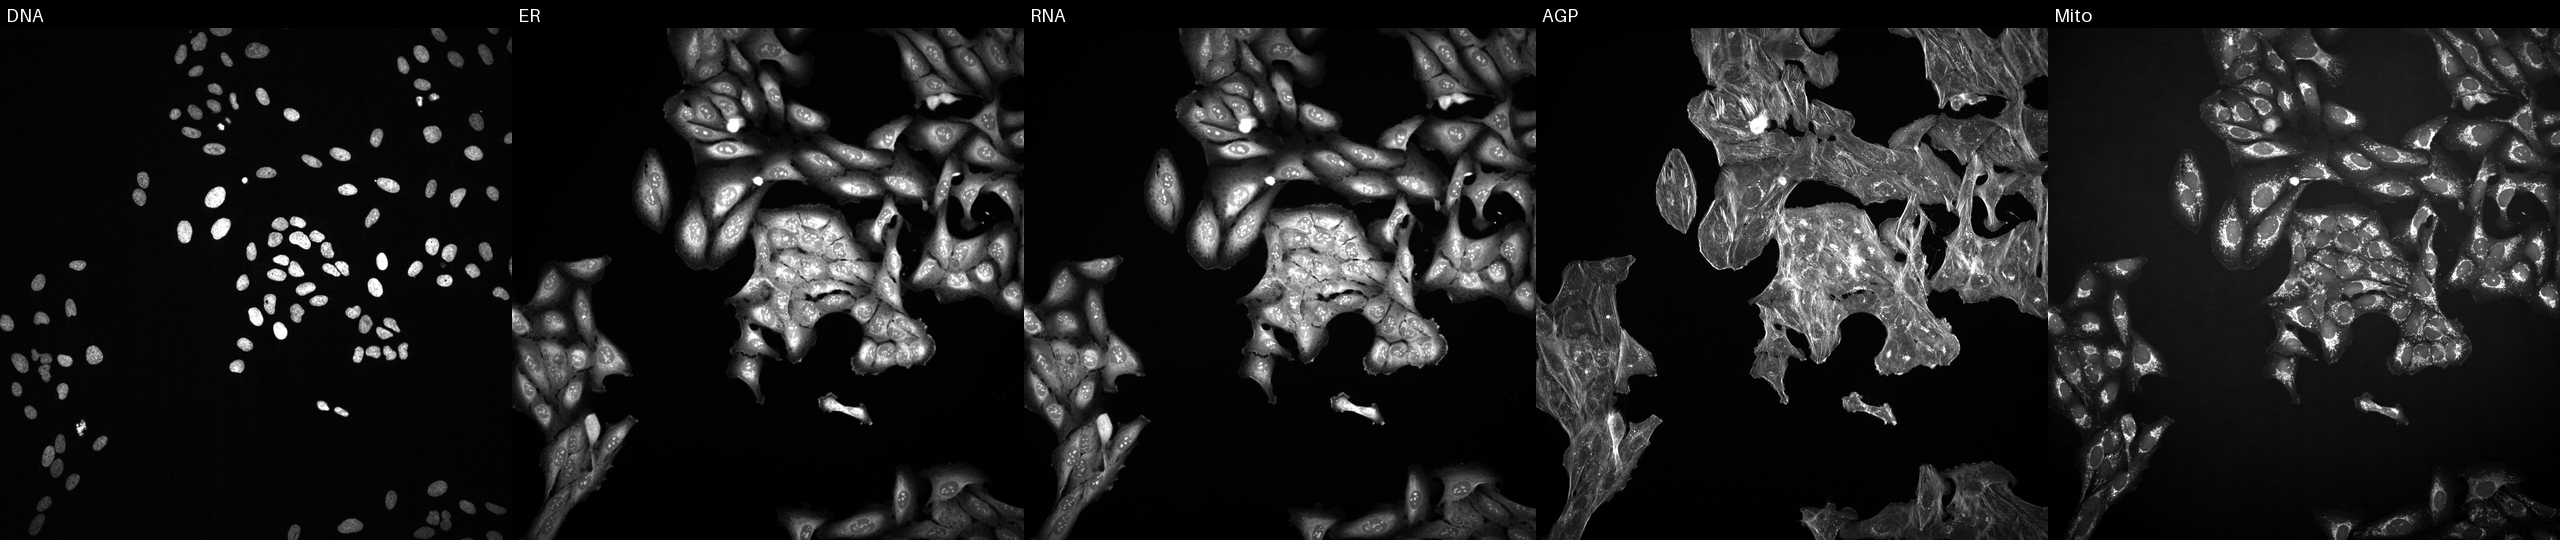
Five-channel Cell Painting image of U2OS cells exposed to a small-molecule compound (InChIKey NZHGWWWHIYHZNX-UHFFFAOYSA-N) (JUMP id JCP2022_062326). From left to right: DNA, ER, RNA, AGP, and Mito. Source 2, plate 1053597936, well B16.